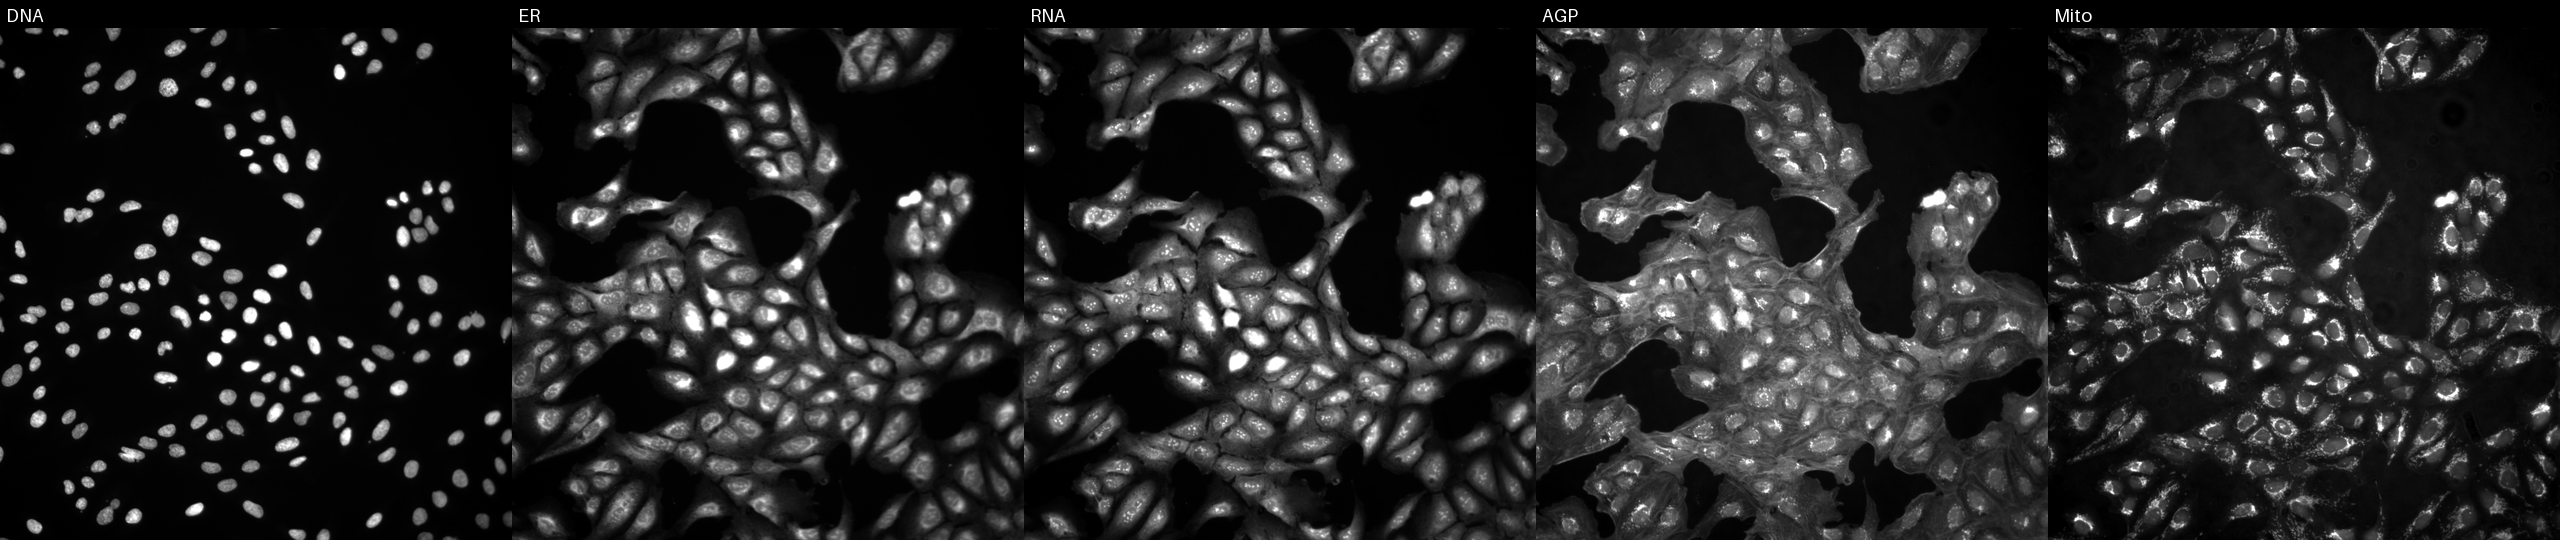
High-content fluorescence microscopy (Cell Painting). Cell line: U2OS. Perturbation: untreated (empty-well control). Panels show, left to right, DNA (nuclei); ER (endoplasmic reticulum); RNA (nucleoli and cytoplasmic RNA); AGP (actin cytoskeleton, Golgi, and plasma membrane); Mito (mitochondria).